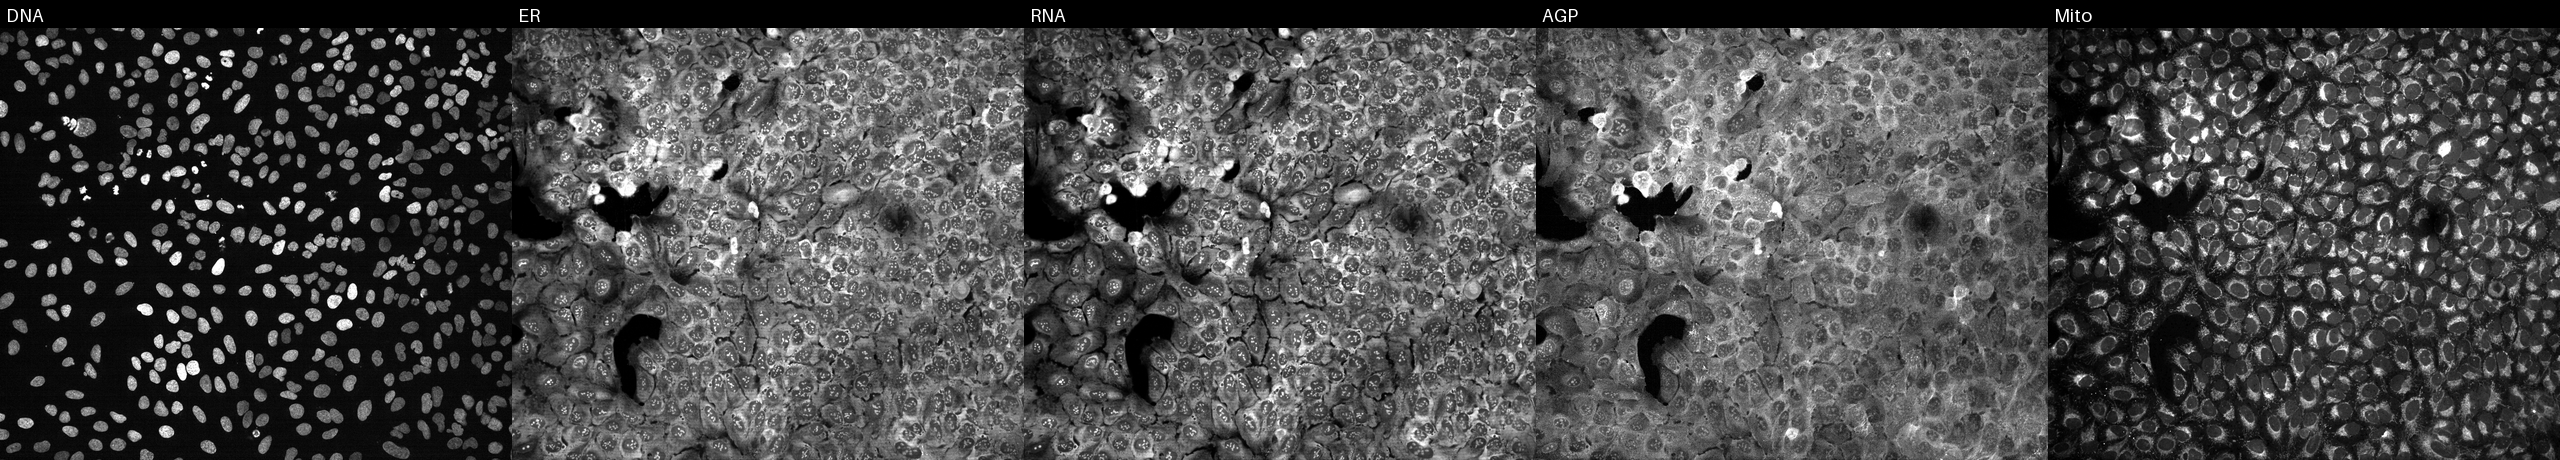
High-content fluorescence microscopy (Cell Painting). Cell line: U2OS. Perturbation: following CRISPR knockout of FASN (JUMP id JCP2022_802274). Channels (left→right): Hoechst 33342, concanavalin A, SYTO 14, phalloidin and WGA, MitoTracker.